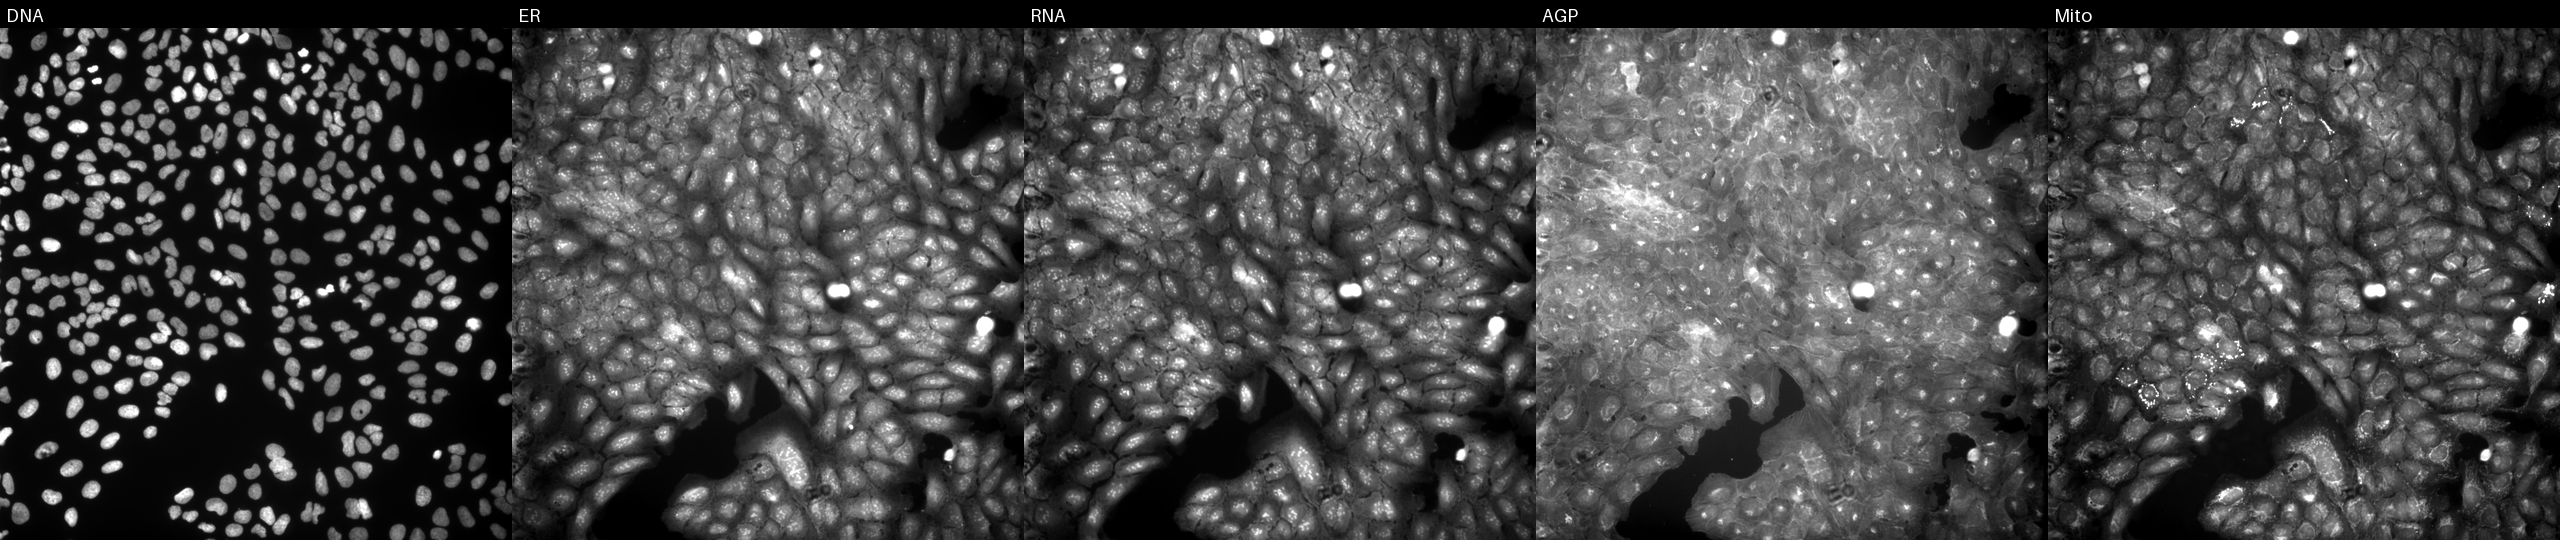
This image strip shows the five Cell Painting channels for a single field of U2OS cells treated with DMSO vehicle only (negative control) (JUMP id JCP2022_033924). From left to right: DNA (nuclei); ER (endoplasmic reticulum); RNA (nucleoli and cytoplasmic RNA); AGP (actin cytoskeleton, Golgi, and plasma membrane); Mito (mitochondria). Source 9, plate GR00003381, well F26.